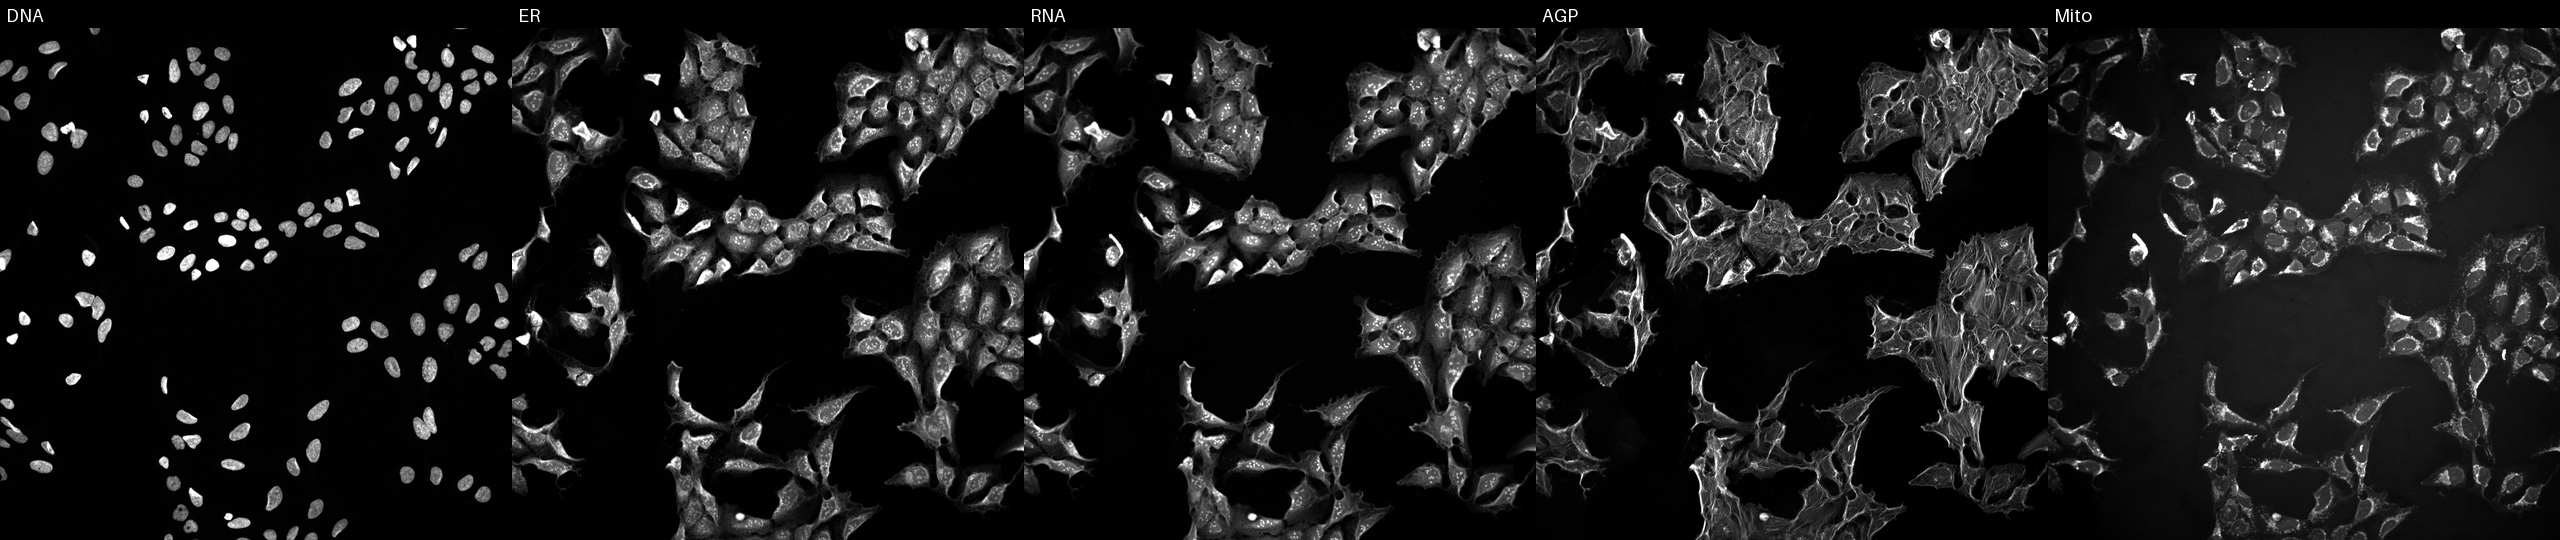
JUMP Cell Painting — TARGET2 plate. U2OS cells treated with a small-molecule compound (InChIKey RIKMMFOAQPJVMX-UHFFFAOYSA-N). The five panels, left to right, show Hoechst 33342, concanavalin A, SYTO 14, phalloidin and WGA, MitoTracker.